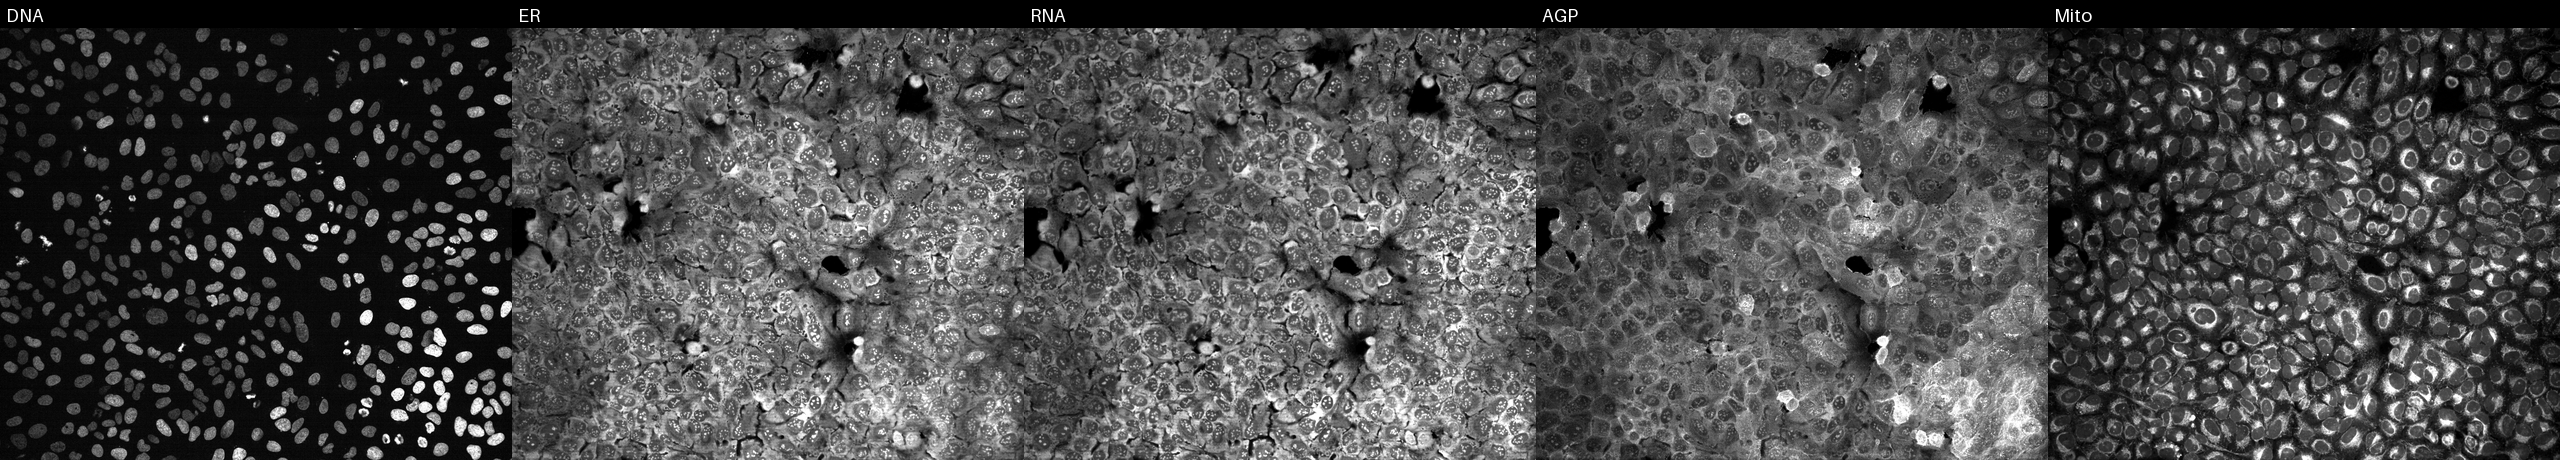
This image strip shows the five Cell Painting channels for a single field of U2OS cells with PLCB1 knocked out by CRISPR. The five panels, left to right, show Hoechst 33342, concanavalin A, SYTO 14, phalloidin and WGA, MitoTracker. Source 13, plate CP-CC9-R4-03, well C18.